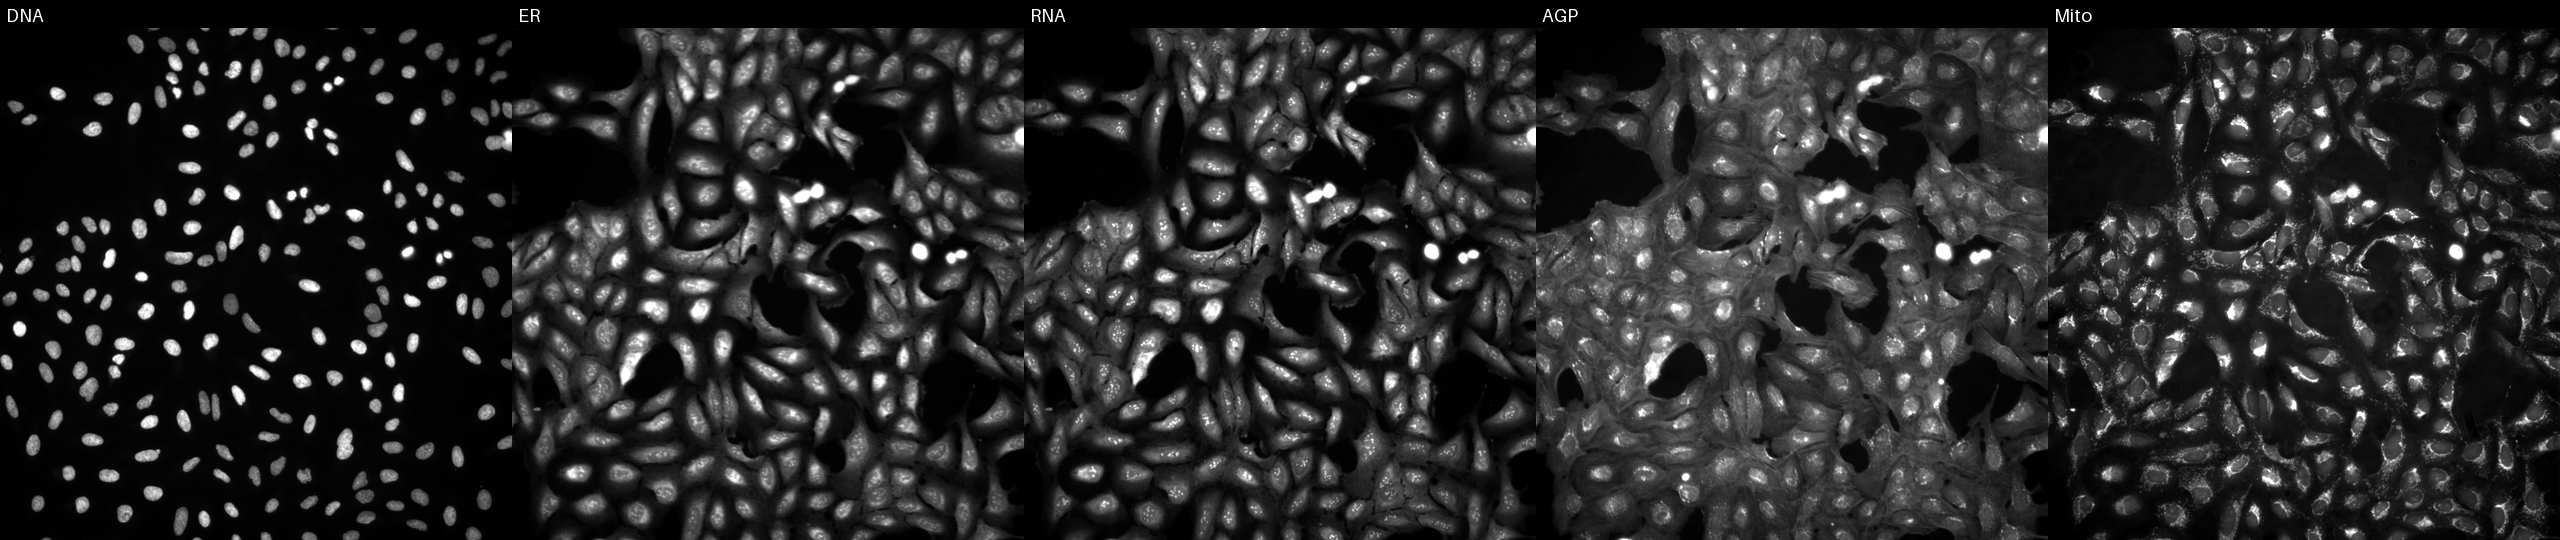
This image strip shows the five Cell Painting channels for a single field of U2OS cells in an empty control well (no perturbation). Channels (left→right): Hoechst 33342, concanavalin A, SYTO 14, phalloidin and WGA, MitoTracker. Source 4, plate BR00124793, well K08.